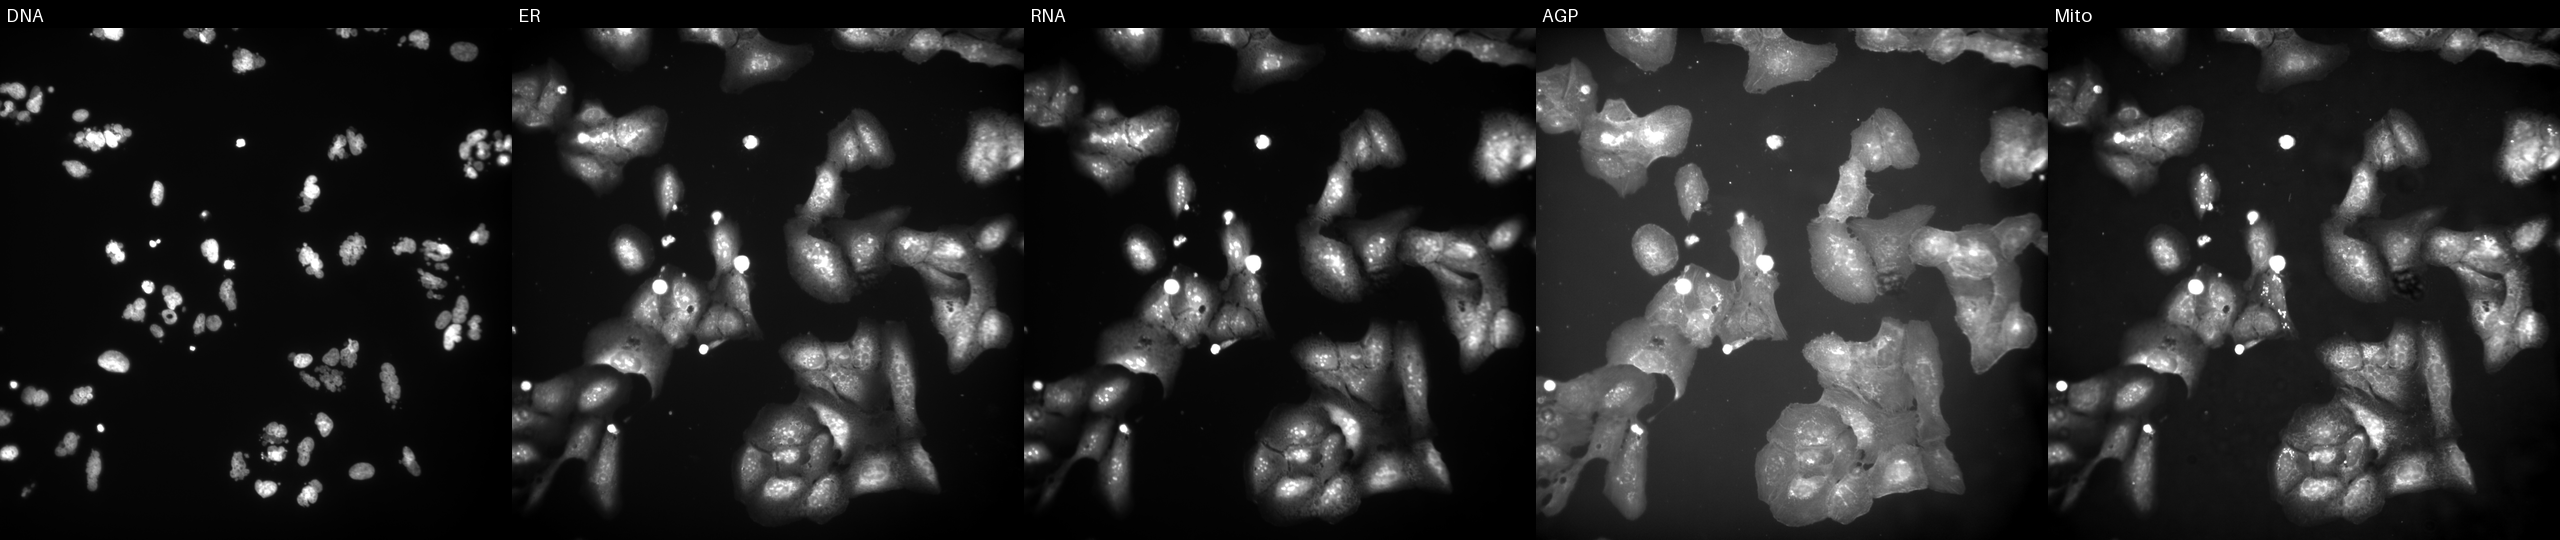
High-content fluorescence microscopy (Cell Painting). Cell line: U2OS. Perturbation: exposed to a small-molecule compound (InChIKey DZOFQFDDXFJWKK-UHFFFAOYSA-N) (JUMP id JCP2022_019205). Panels show, left to right, DNA, ER, RNA, AGP, and Mito.